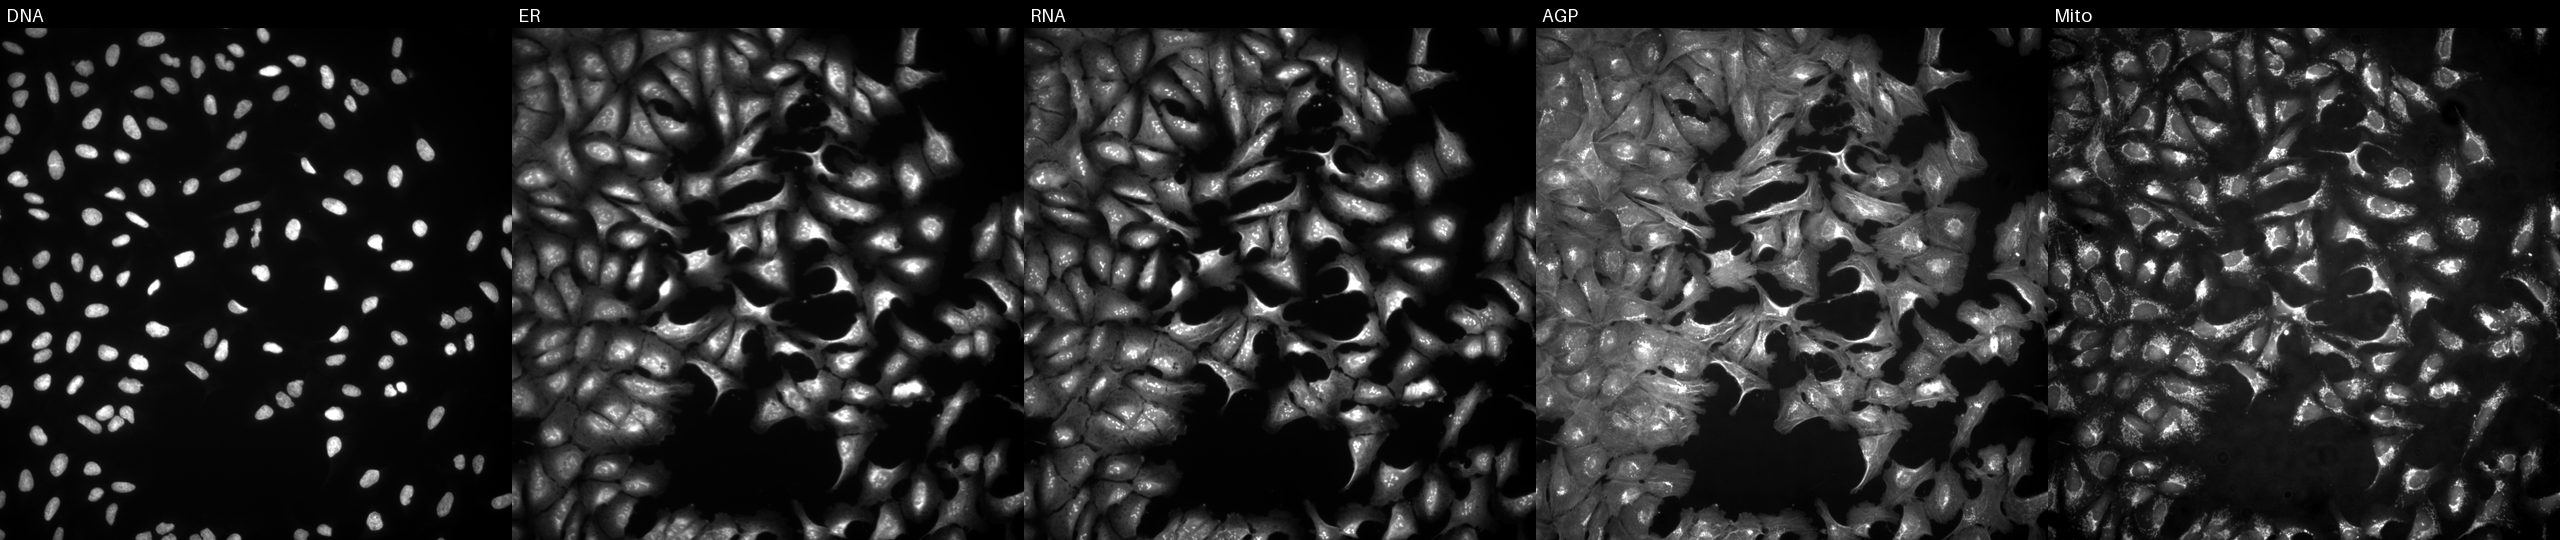
Five-channel Cell Painting image of U2OS cells with ACTL8 overexpressed (ORF). From left to right: Hoechst 33342, concanavalin A, SYTO 14, phalloidin and WGA, MitoTracker. Source 4, plate BR00123509, well I01.